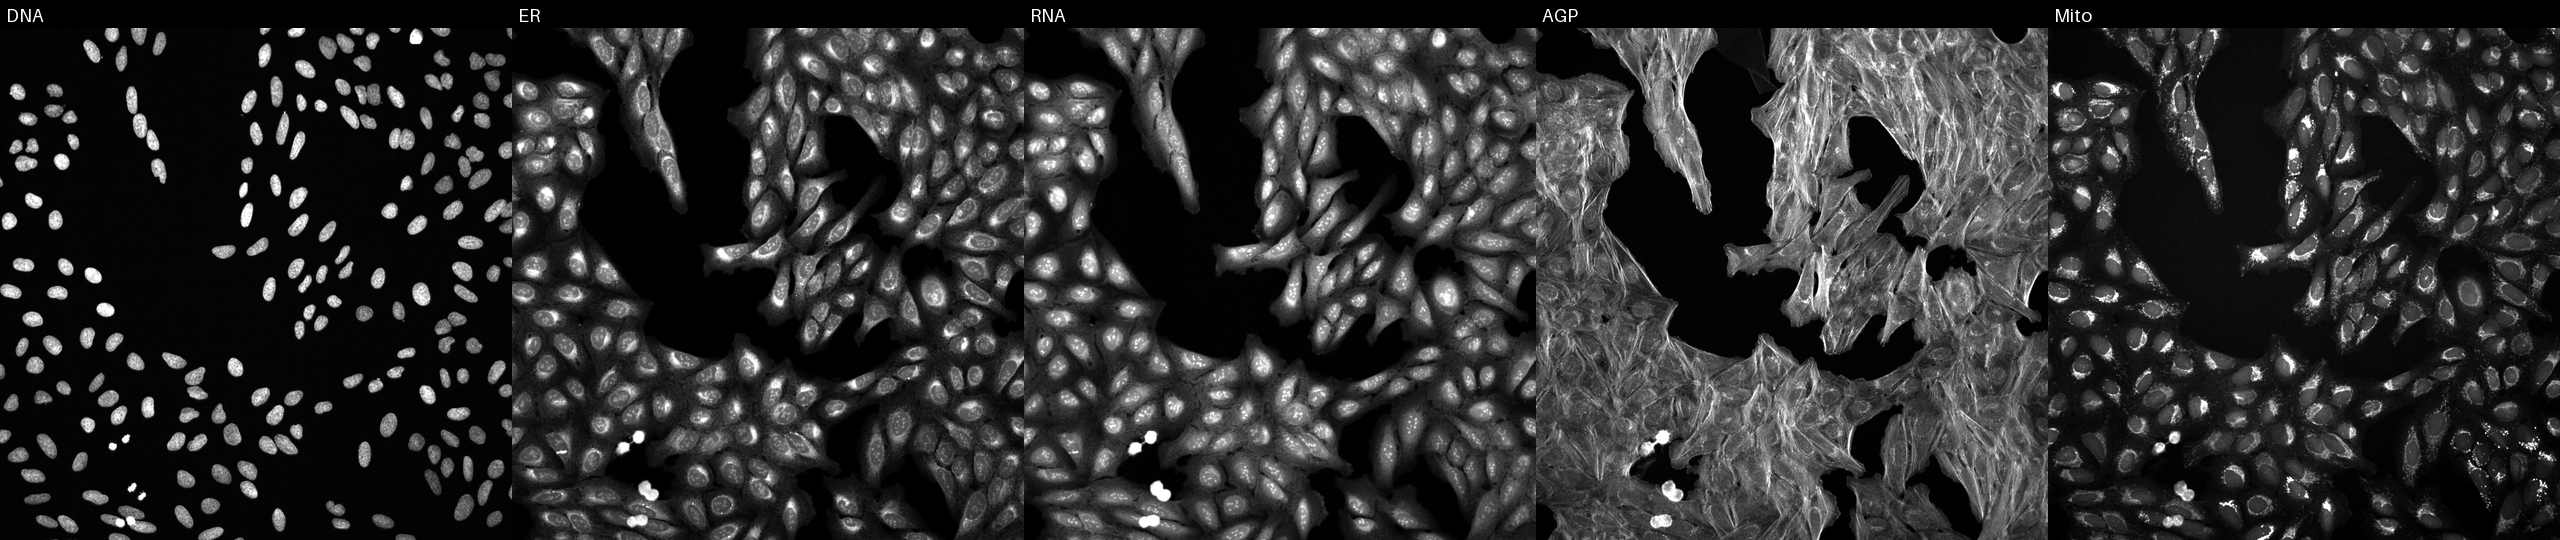
Channels (left→right): DNA, ER, RNA, AGP, and Mito. U2OS osteosarcoma cells exposed to DMSO alone as a negative control (JUMP id JCP2022_033924). Cell Painting assay, JUMP-CP dataset.